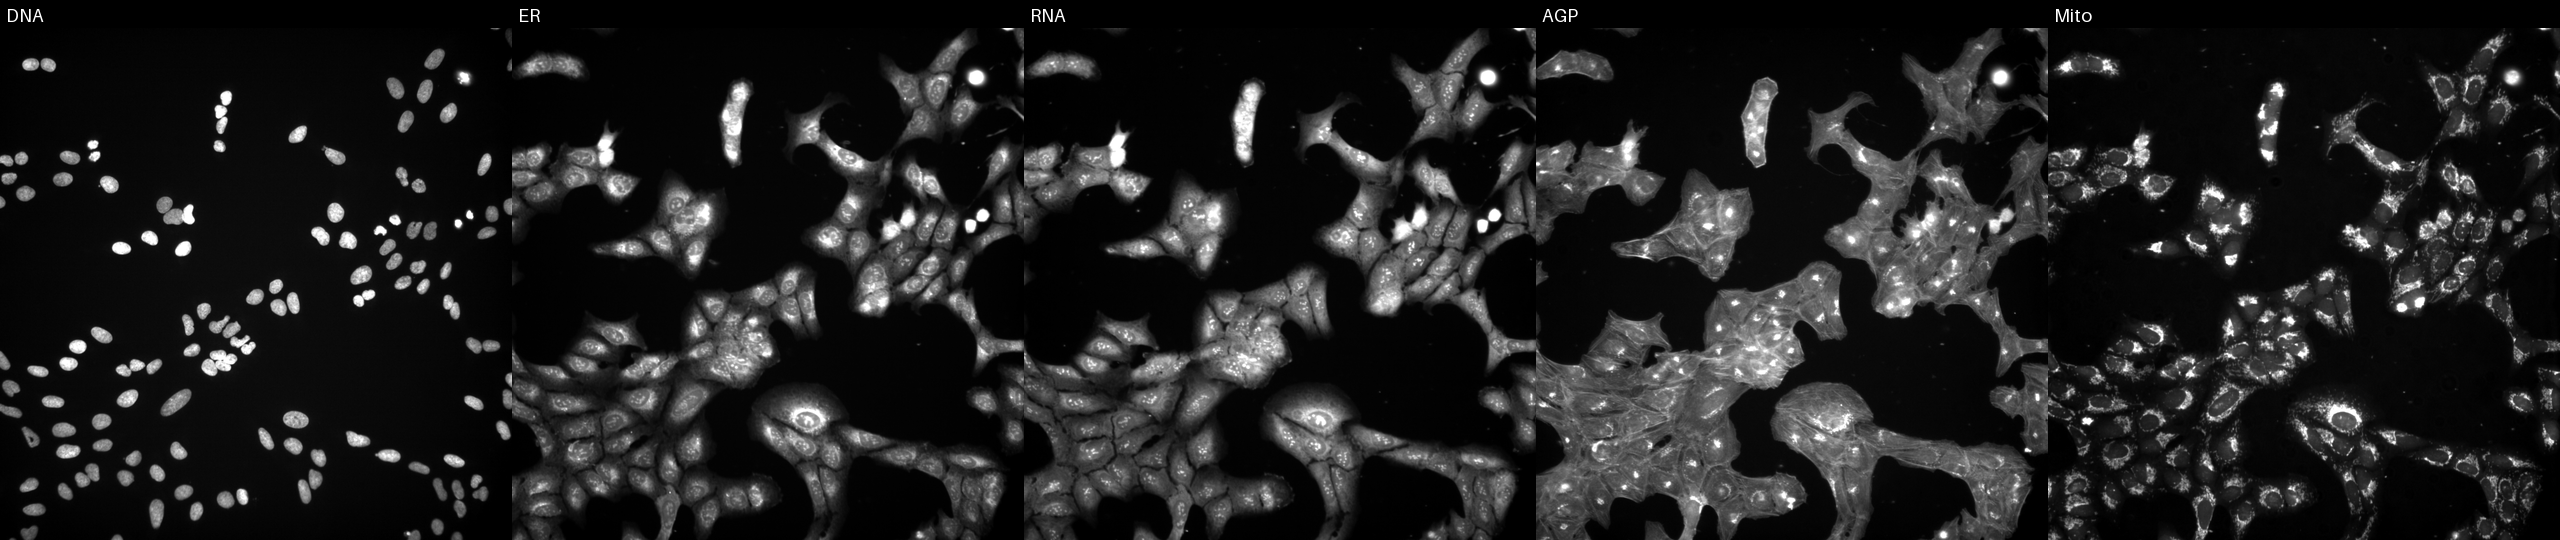
JUMP Cell Painting — COMPOUND plate. U2OS cells exposed to a small-molecule compound (InChIKey MREINKUEFKZHBN-UHFFFAOYSA-N) [SMILES: Cc1nc(SCC(=O)N(C)Cc2ccco2)c2c(C)c(C)sc2n1]. Panels show, left to right, DNA (nuclei); ER (endoplasmic reticulum); RNA (nucleoli and cytoplasmic RNA); AGP (actin cytoskeleton, Golgi, and plasma membrane); Mito (mitochondria). Source 3, plate BR5867b3, well H15.